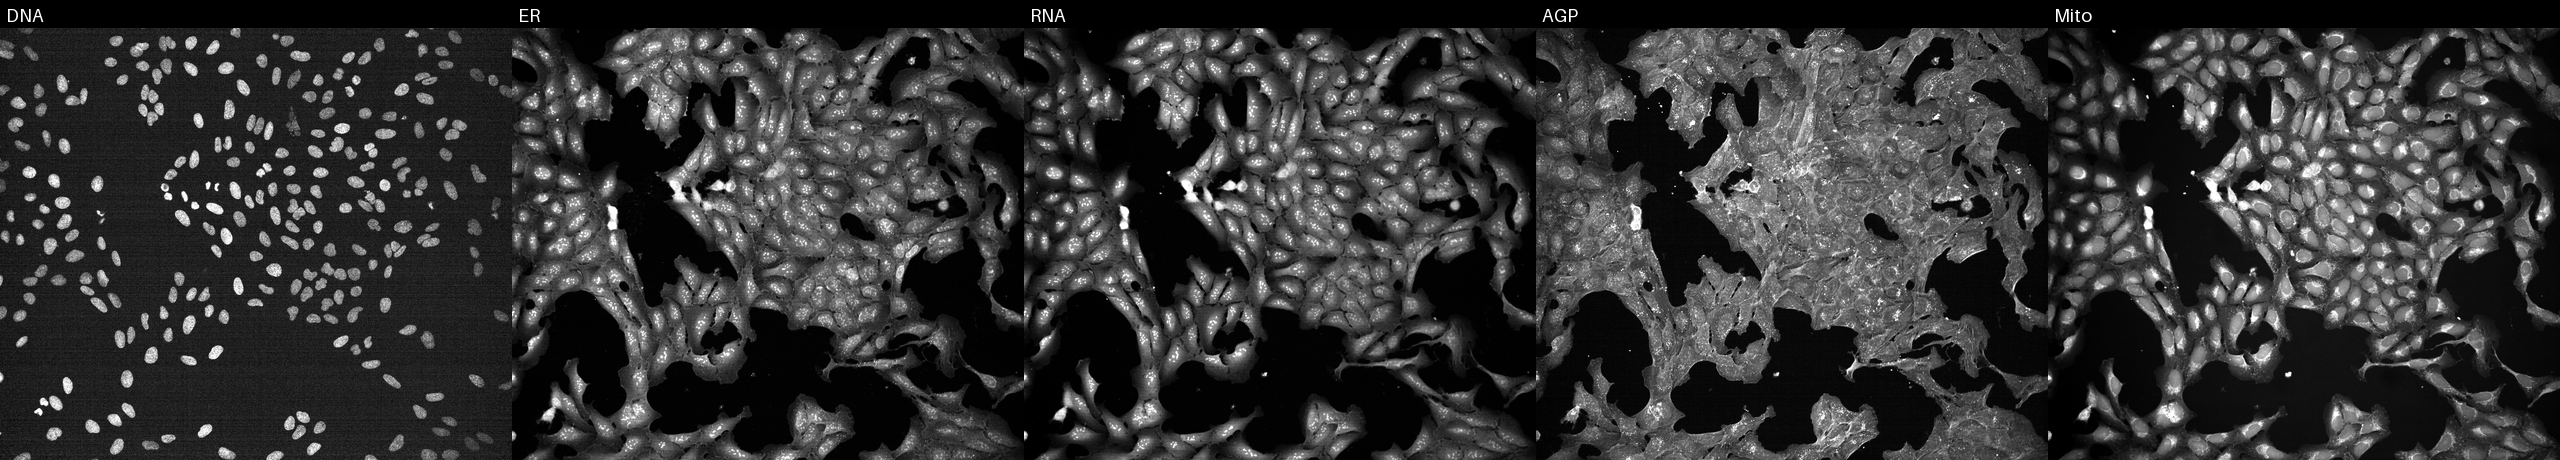
The five panels, left to right, show DNA (nuclei); ER (endoplasmic reticulum); RNA (nucleoli and cytoplasmic RNA); AGP (actin cytoskeleton, Golgi, and plasma membrane); Mito (mitochondria). U2OS osteosarcoma cells perturbed with a small-molecule compound [SMILES: O=C1NC(=O)c2cc(Nc3ccc(F)cc3)c(Nc3ccc(F)cc3)cc21] (JUMP id JCP2022_079715). Cell Painting assay, JUMP-CP dataset. Source 7, plate CP1-SC1-25, well H19.